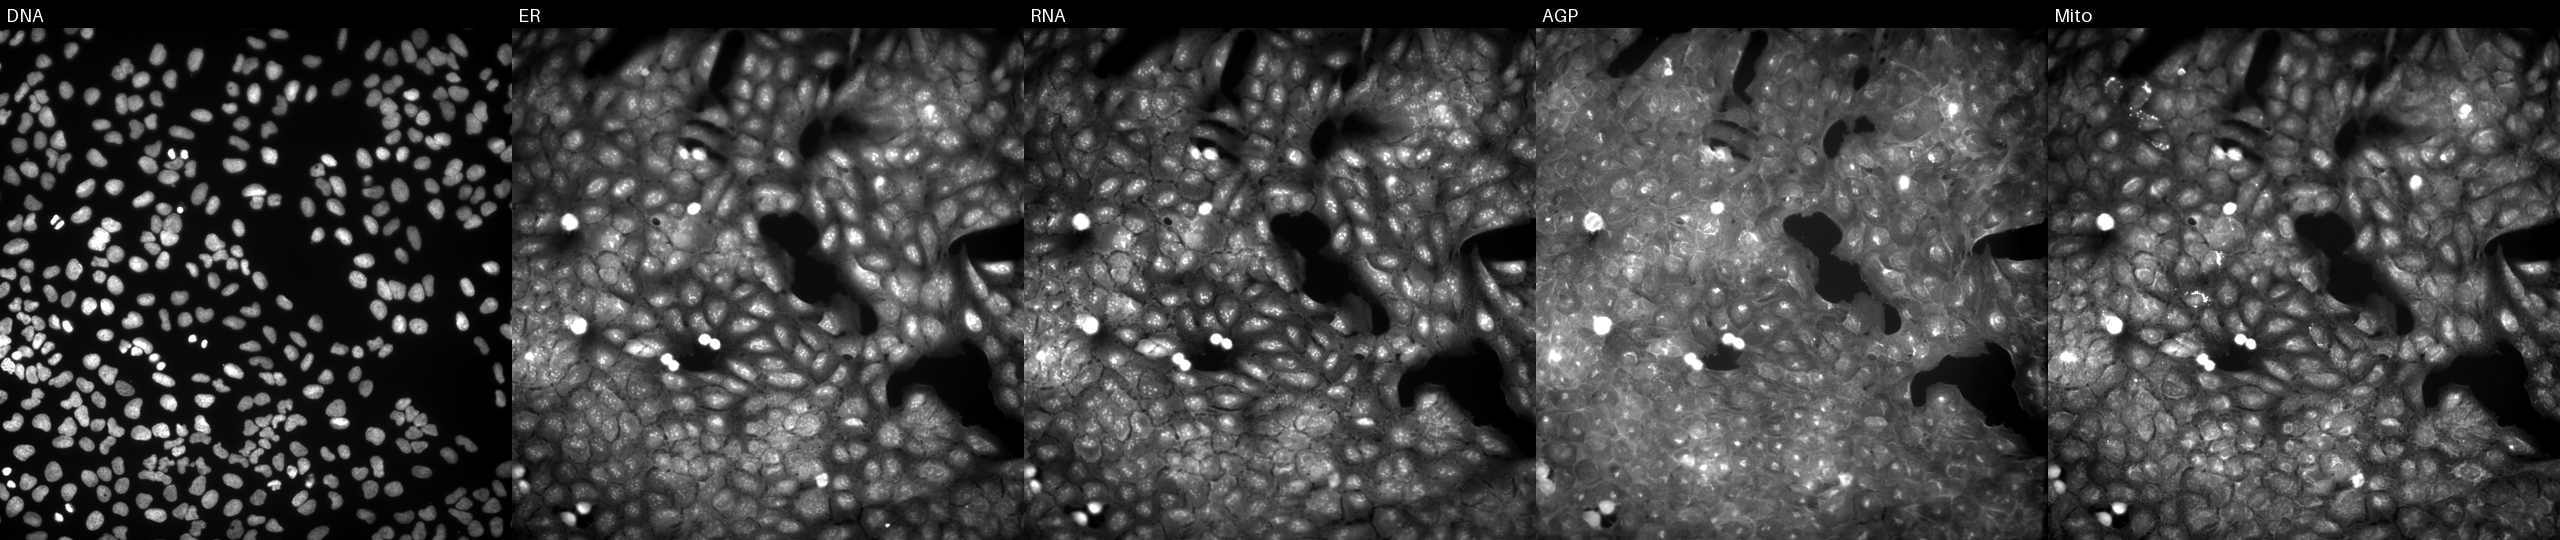
JUMP Cell Painting — COMPOUND plate. U2OS cells treated with DMSO vehicle only (negative control) (JUMP id JCP2022_033924). Channels (left→right): DNA, ER, RNA, AGP, and Mito.